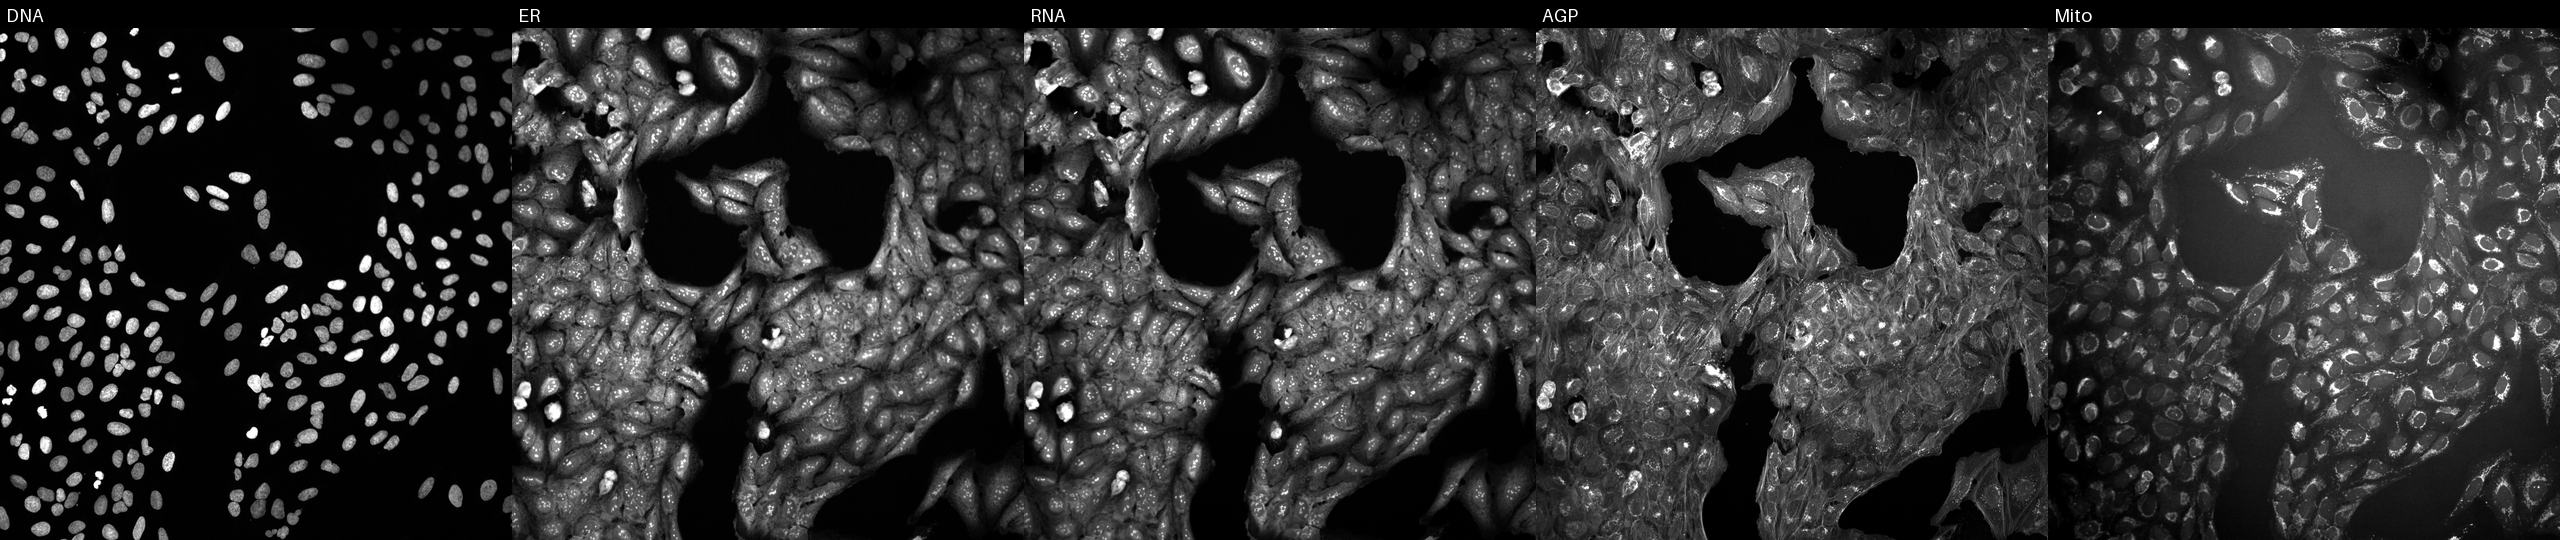
From left to right: DNA (nuclei); ER (endoplasmic reticulum); RNA (nucleoli and cytoplasmic RNA); AGP (actin cytoskeleton, Golgi, and plasma membrane); Mito (mitochondria). U2OS osteosarcoma cells exposed to the positive-control compound aloxistatin. Cell Painting assay, JUMP-CP dataset. Source 10, plate Dest210531-152149, well I01.